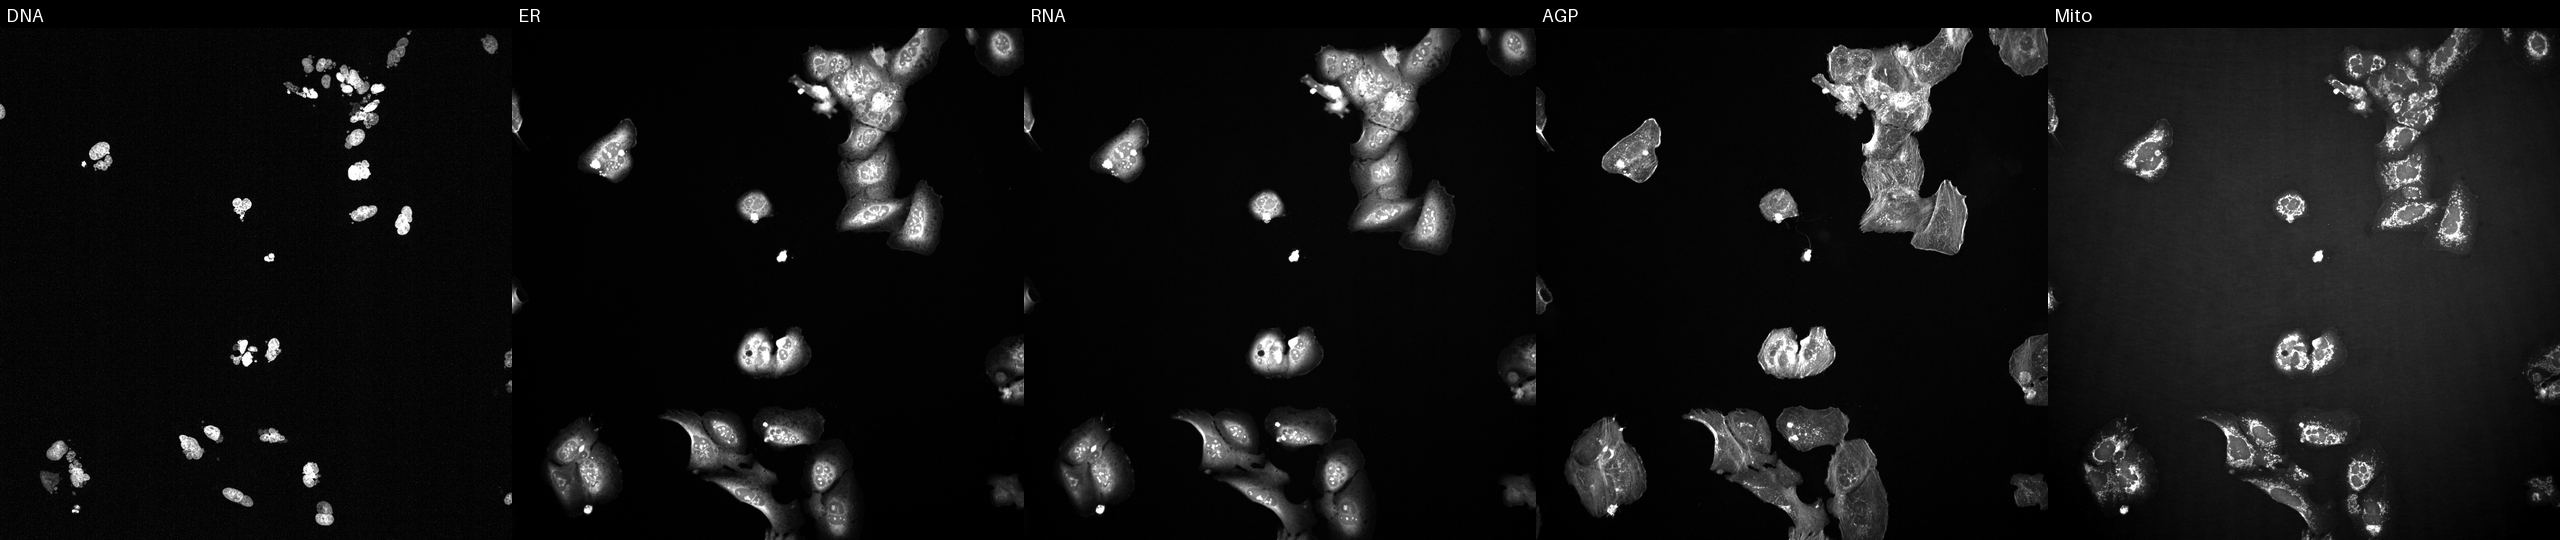
U2OS cells, Cell Painting assay, perturbed with a small-molecule compound [SMILES: CCCCCCOc1nsnc1C1=CCCN(C)C1] (JUMP id JCP2022_041107). Panels show, left to right, Hoechst 33342, concanavalin A, SYTO 14, phalloidin and WGA, MitoTracker. Each panel is percentile-stretched 16-bit fluorescence. Source 2, plate 1053600674, well H01.